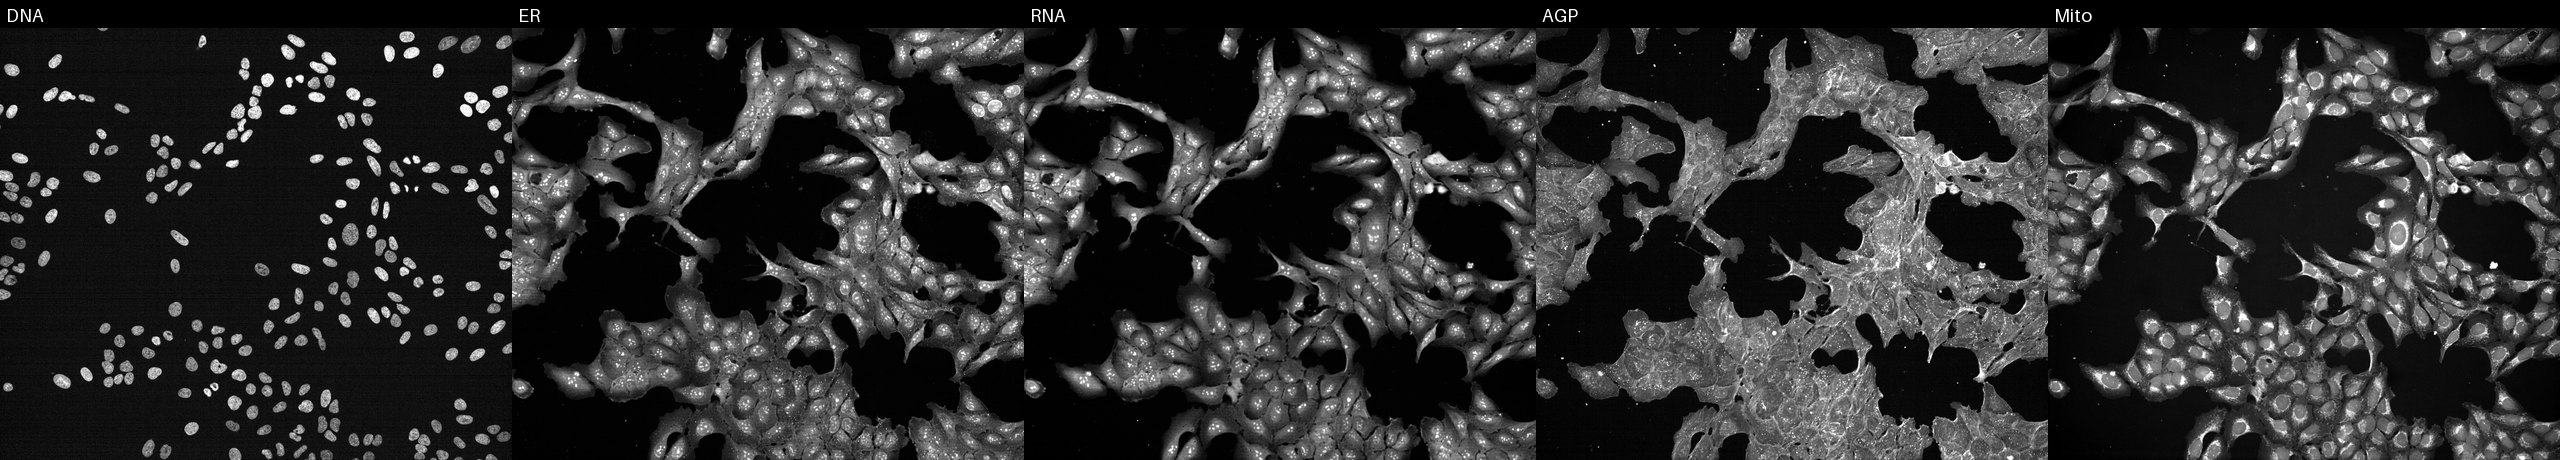
This image strip shows the five Cell Painting channels for a single field of U2OS cells exposed to a small-molecule compound (InChIKey NBHPRWLFLUBAIE-UHFFFAOYSA-N). From left to right: Hoechst 33342, concanavalin A, SYTO 14, phalloidin and WGA, MitoTracker.